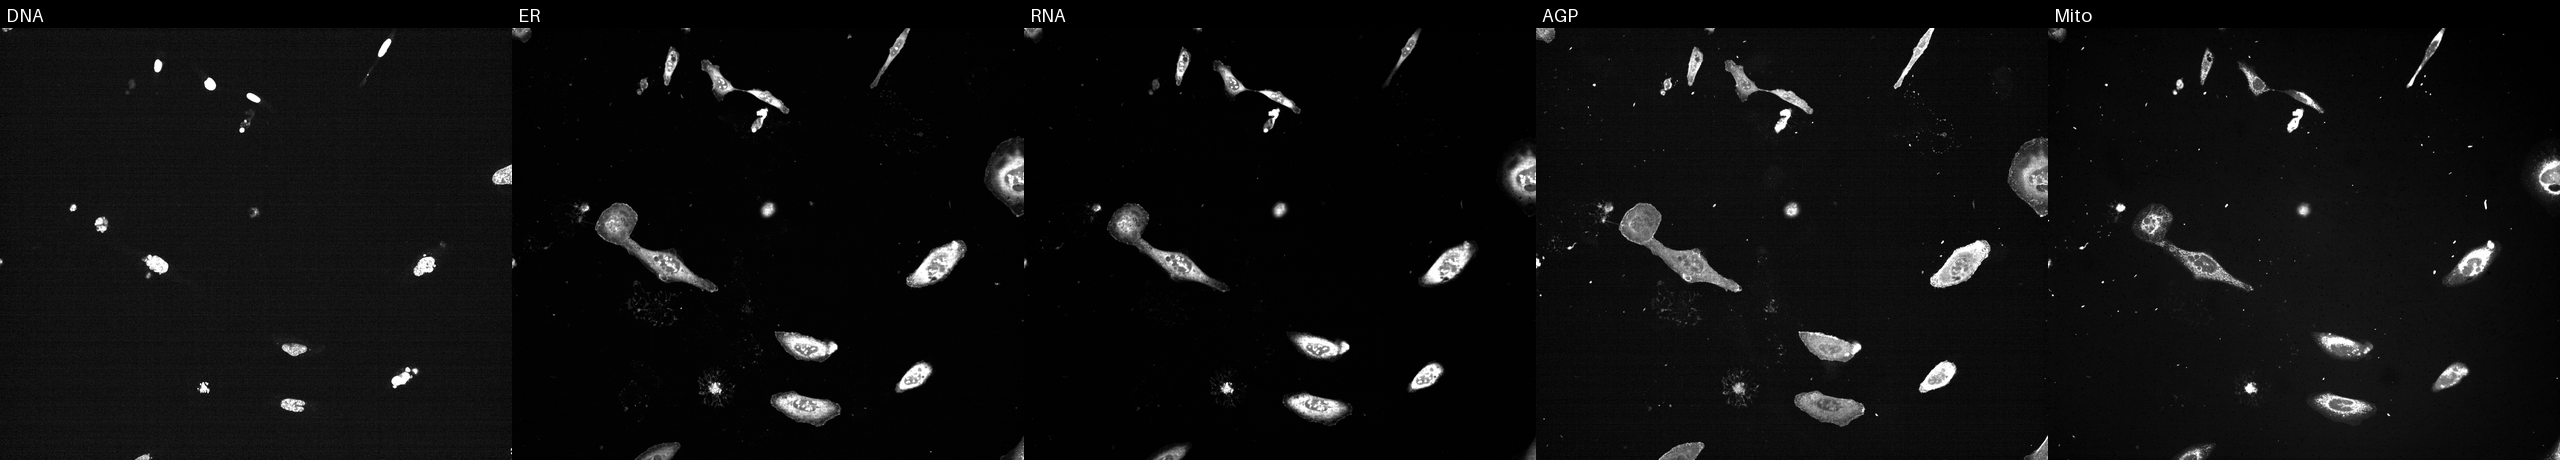
High-content fluorescence microscopy (Cell Painting). Cell line: U2OS. Perturbation: with PLK1 knocked out by CRISPR (positive control). Channels (left→right): Hoechst 33342, concanavalin A, SYTO 14, phalloidin and WGA, MitoTracker. Source 13, plate CP-CC9-R3-02, well O02.